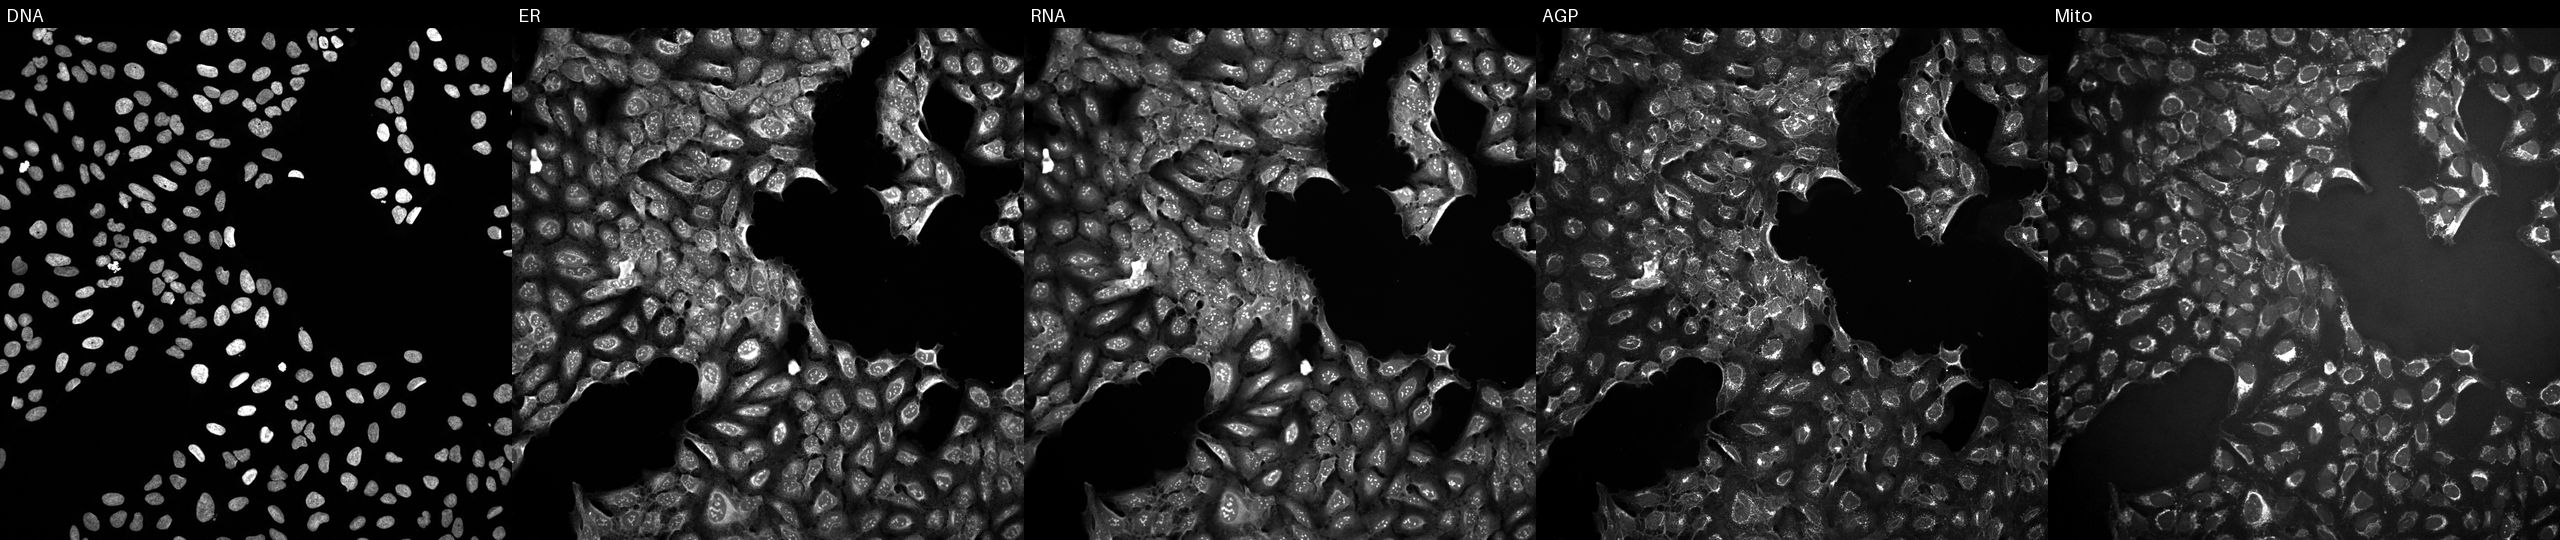
The five panels, left to right, show DNA (nuclei); ER (endoplasmic reticulum); RNA (nucleoli and cytoplasmic RNA); AGP (actin cytoskeleton, Golgi, and plasma membrane); Mito (mitochondria). U2OS osteosarcoma cells treated with DMSO vehicle only (negative control). Cell Painting assay, JUMP-CP dataset.